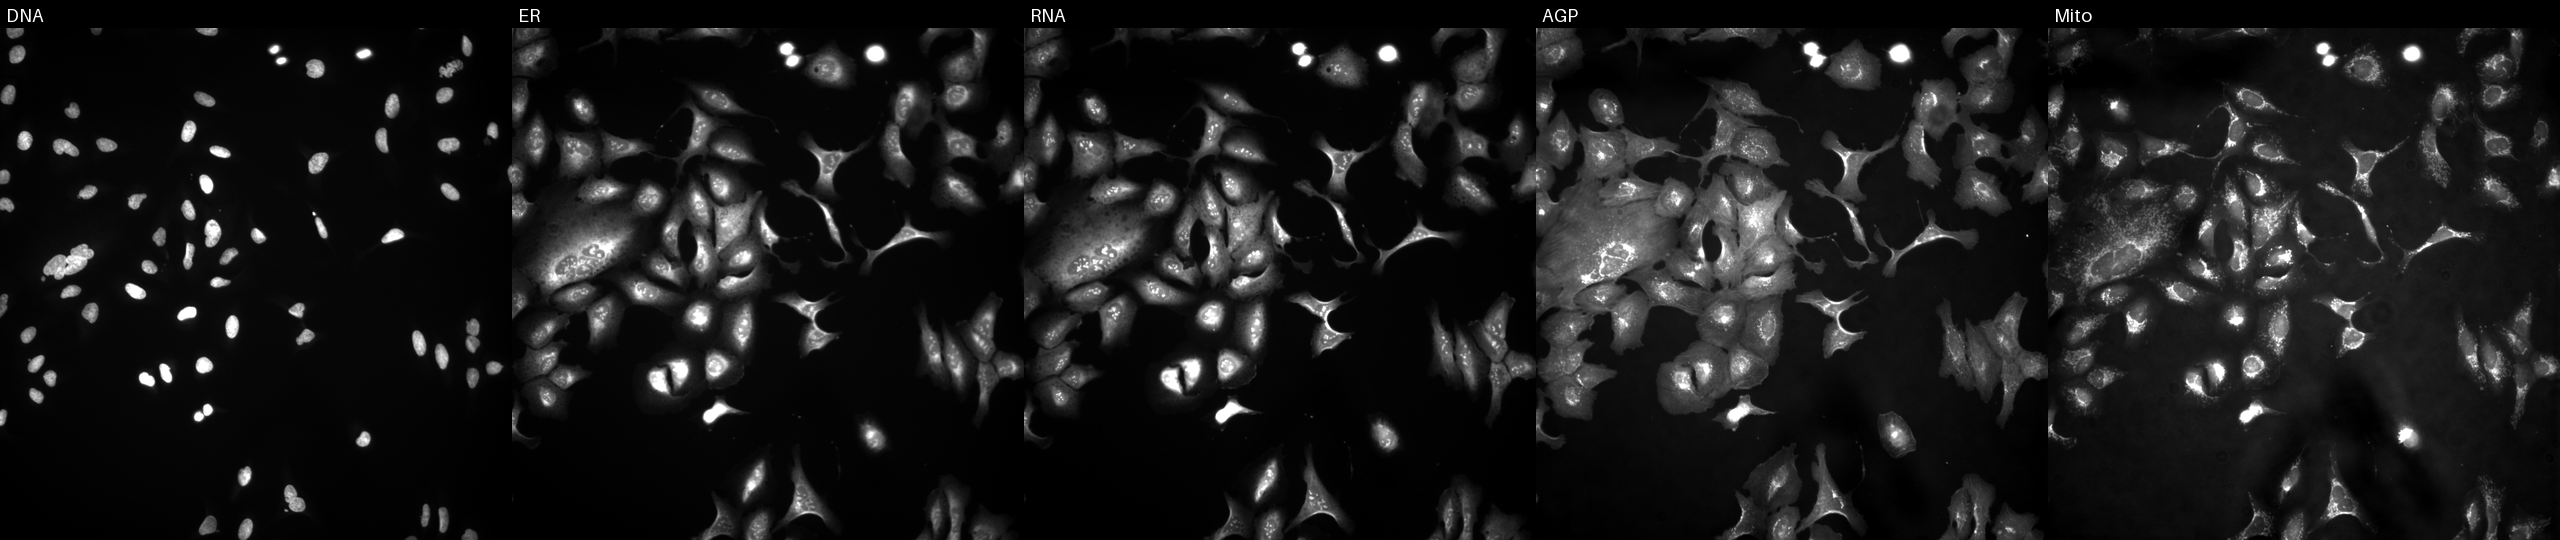
U2OS cells, Cell Painting assay, overexpressing PUS7L via ORF transduction. Channels (left→right): Hoechst 33342, concanavalin A, SYTO 14, phalloidin and WGA, MitoTracker. Each panel is percentile-stretched 16-bit fluorescence. Source 4, plate BR00121543, well G18.